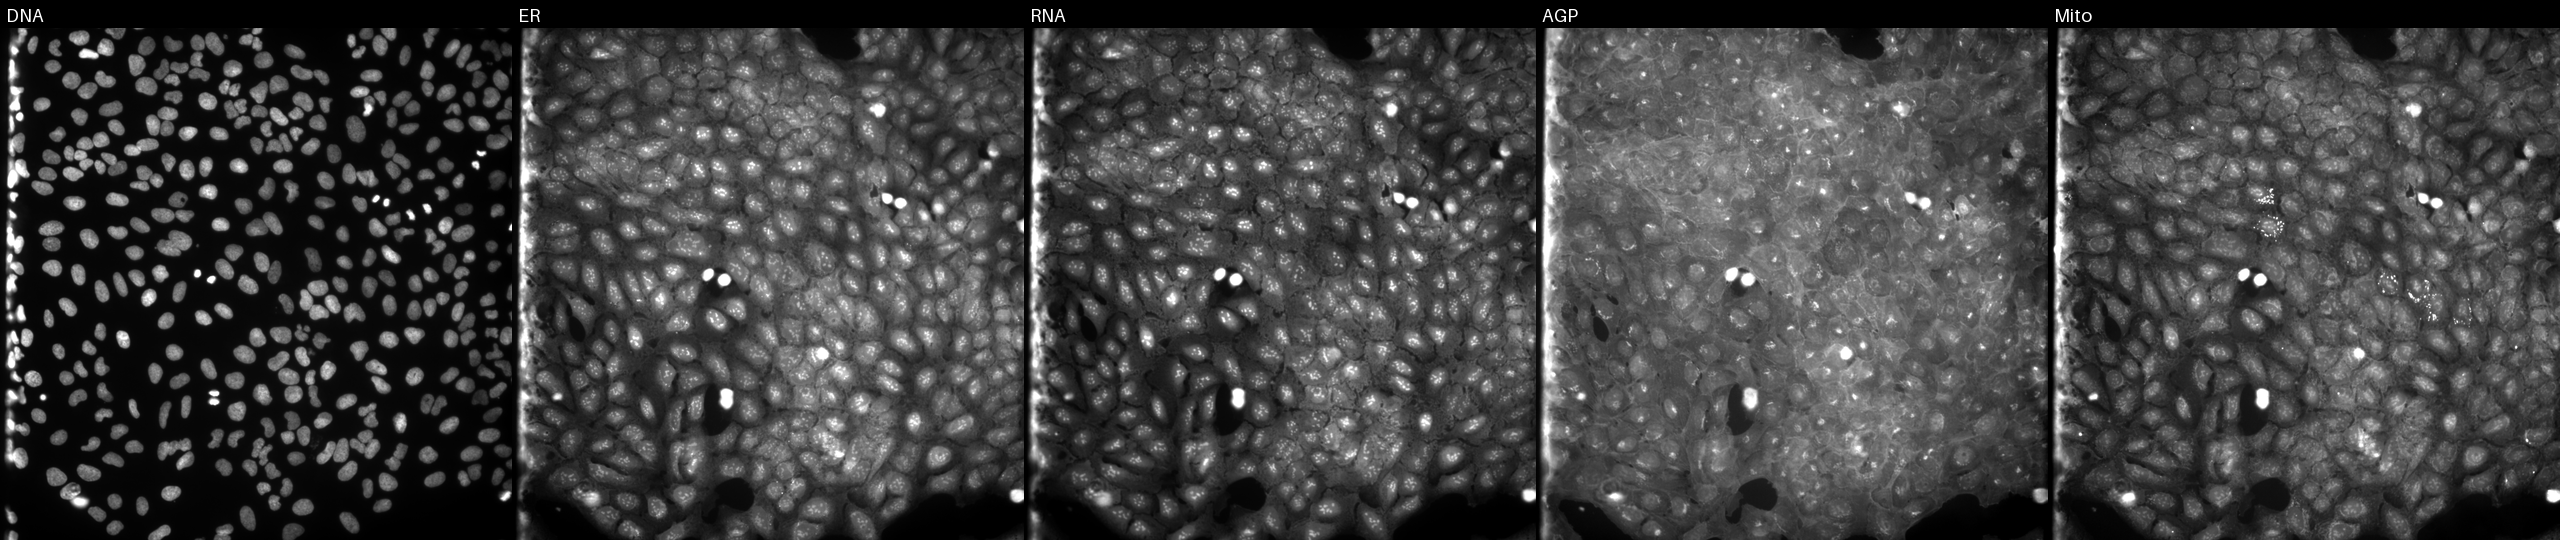
High-content fluorescence microscopy (Cell Painting). Cell line: U2OS. Perturbation: treated with a small-molecule compound (InChIKey ZMZFLEQGODXCHY-UHFFFAOYSA-N) [SMILES: CCOc1ccccc1C(=O)Nc1ccc(S(=O)(=O)N=c2o[nH]c(C)c2C)cc1] (JUMP id JCP2022_114356). Panels show, left to right, DNA (nuclei); ER (endoplasmic reticulum); RNA (nucleoli and cytoplasmic RNA); AGP (actin cytoskeleton, Golgi, and plasma membrane); Mito (mitochondria). Source 9, plate GR00003381, well L11.